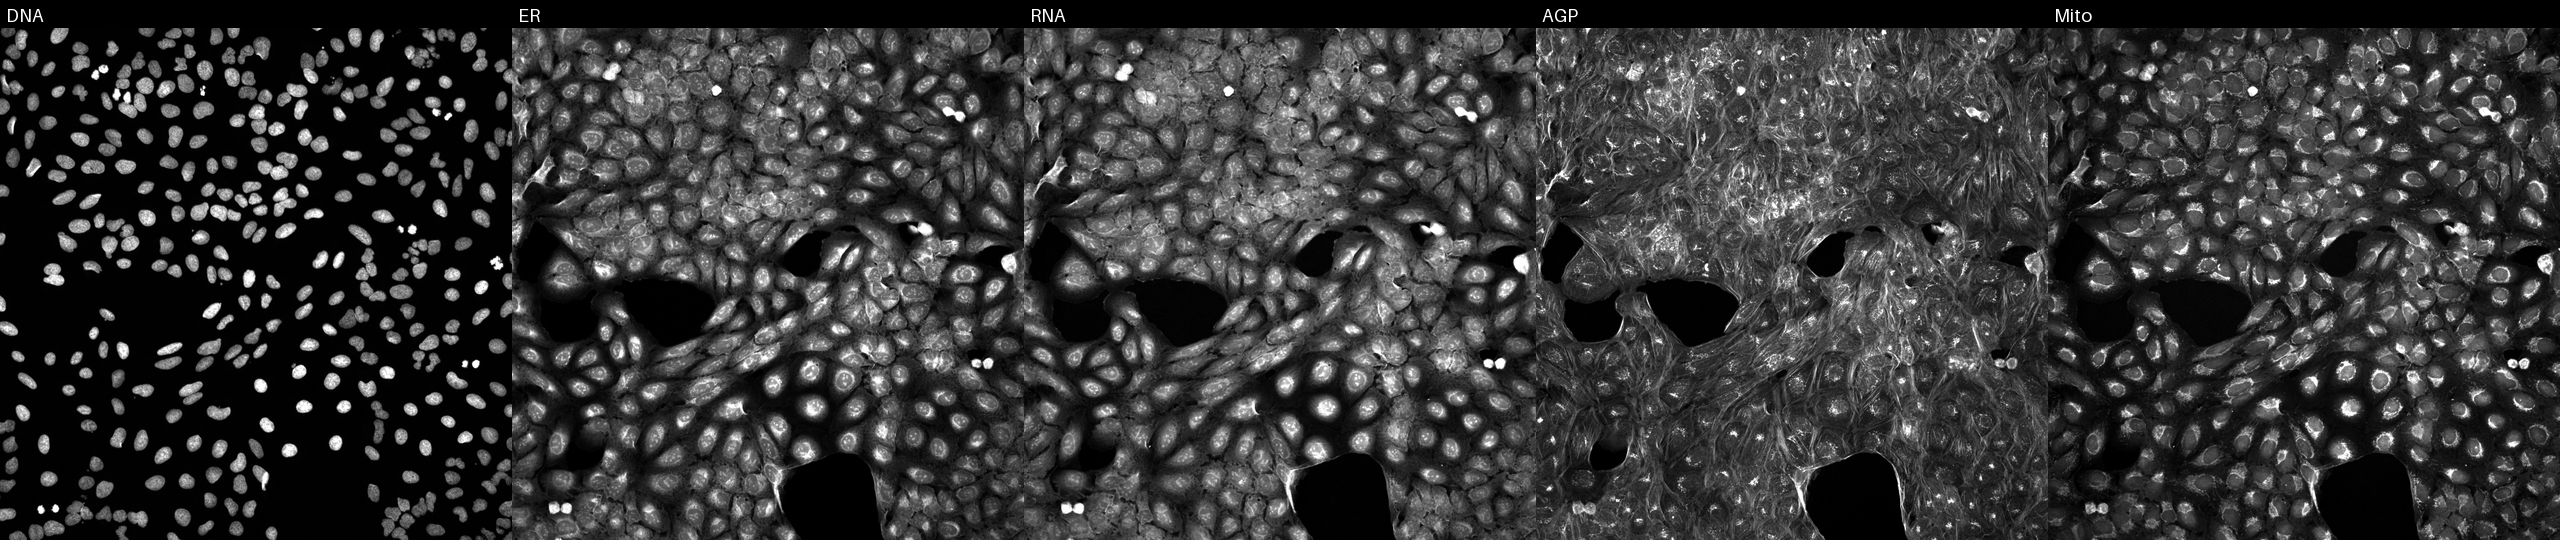
This image strip shows the five Cell Painting channels for a single field of U2OS cells treated with a small-molecule compound (InChIKey PIWKPBJCKXDKJR-UHFFFAOYSA-N) (JUMP id JCP2022_068901). From left to right: Hoechst 33342, concanavalin A, SYTO 14, phalloidin and WGA, MitoTracker.